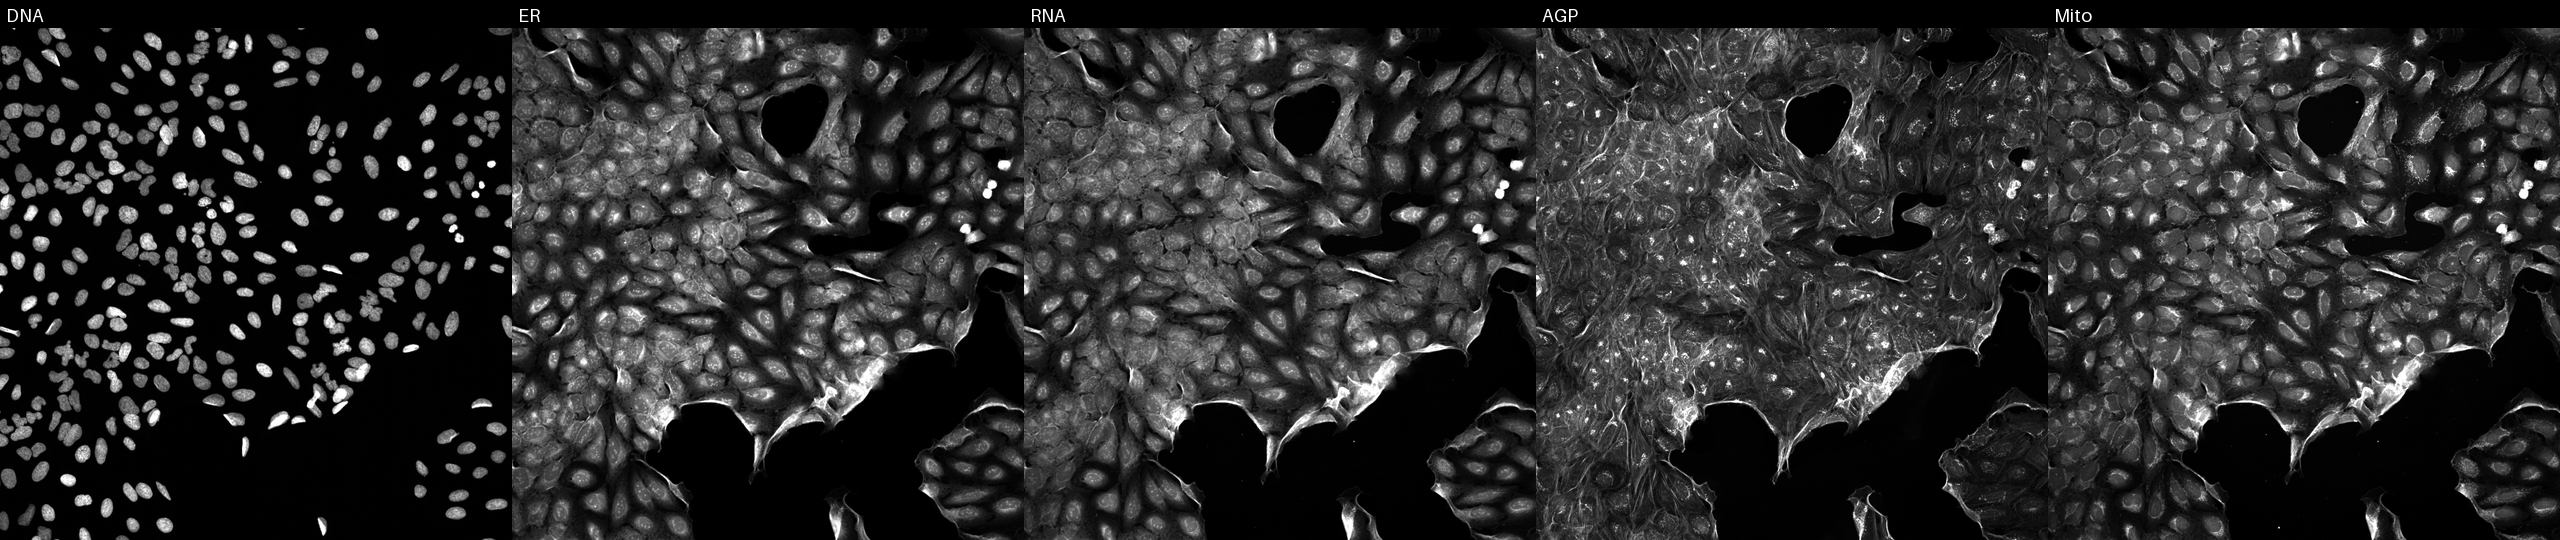
Five-channel Cell Painting image of U2OS cells exposed to a small-molecule compound (InChIKey MIZYGPPHEOQEEZ-UHFFFAOYSA-N) (JUMP id JCP2022_054481). The five panels, left to right, show DNA (nuclei); ER (endoplasmic reticulum); RNA (nucleoli and cytoplasmic RNA); AGP (actin cytoskeleton, Golgi, and plasma membrane); Mito (mitochondria).